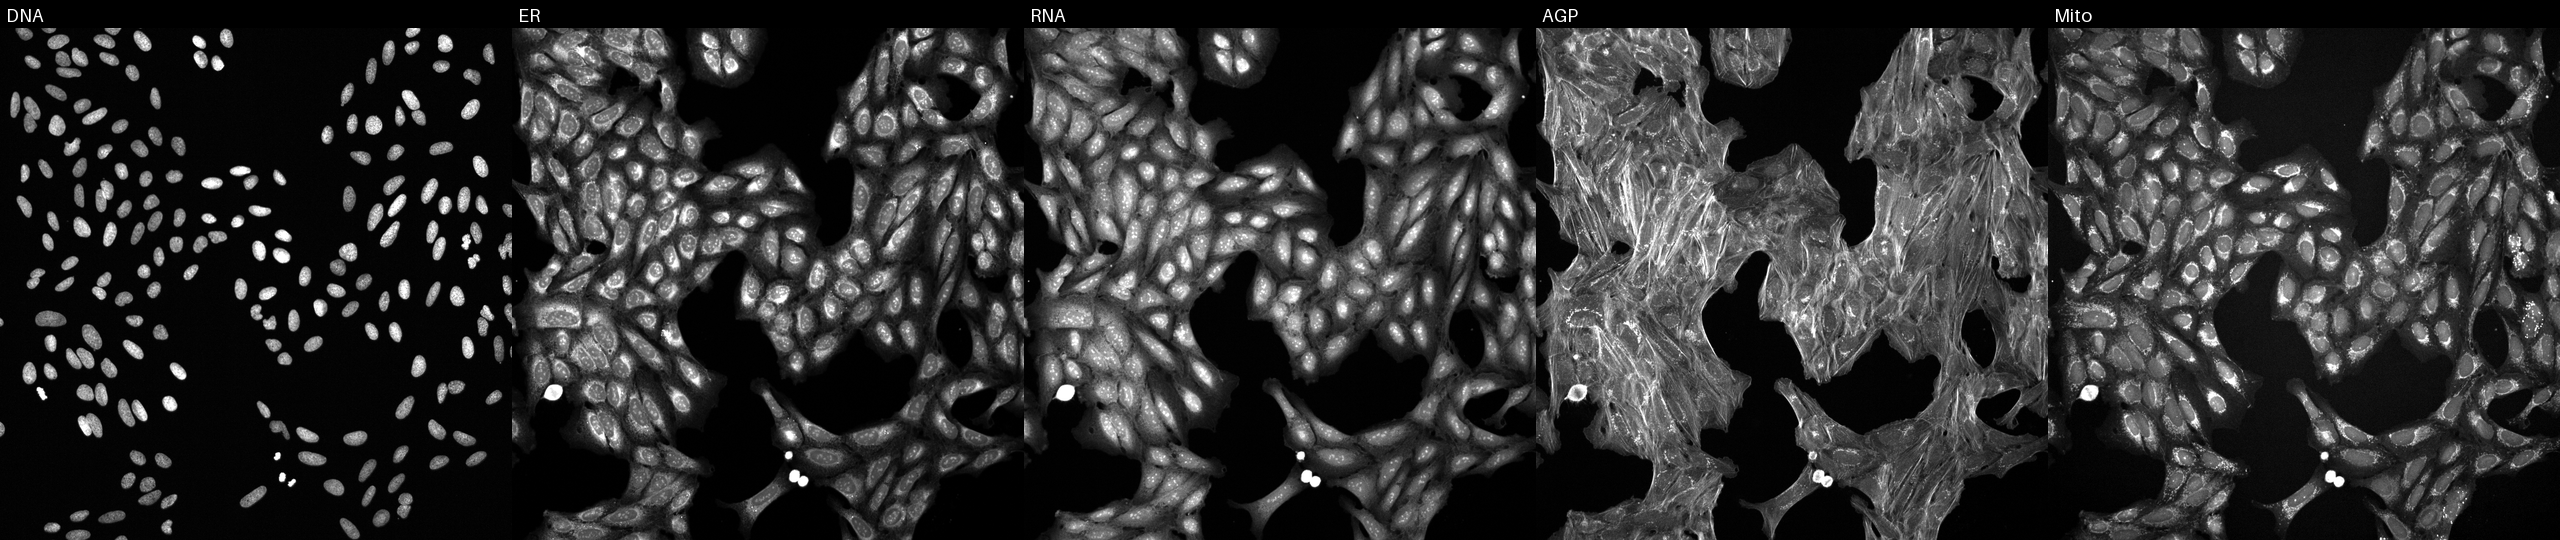
JUMP Cell Painting — TARGET2 plate. U2OS cells perturbed with a small-molecule compound (InChIKey FNHKPVJBJVTLMP-UHFFFAOYSA-N) (JUMP id JCP2022_021751). From left to right: DNA (nuclei); ER (endoplasmic reticulum); RNA (nucleoli and cytoplasmic RNA); AGP (actin cytoskeleton, Golgi, and plasma membrane); Mito (mitochondria).